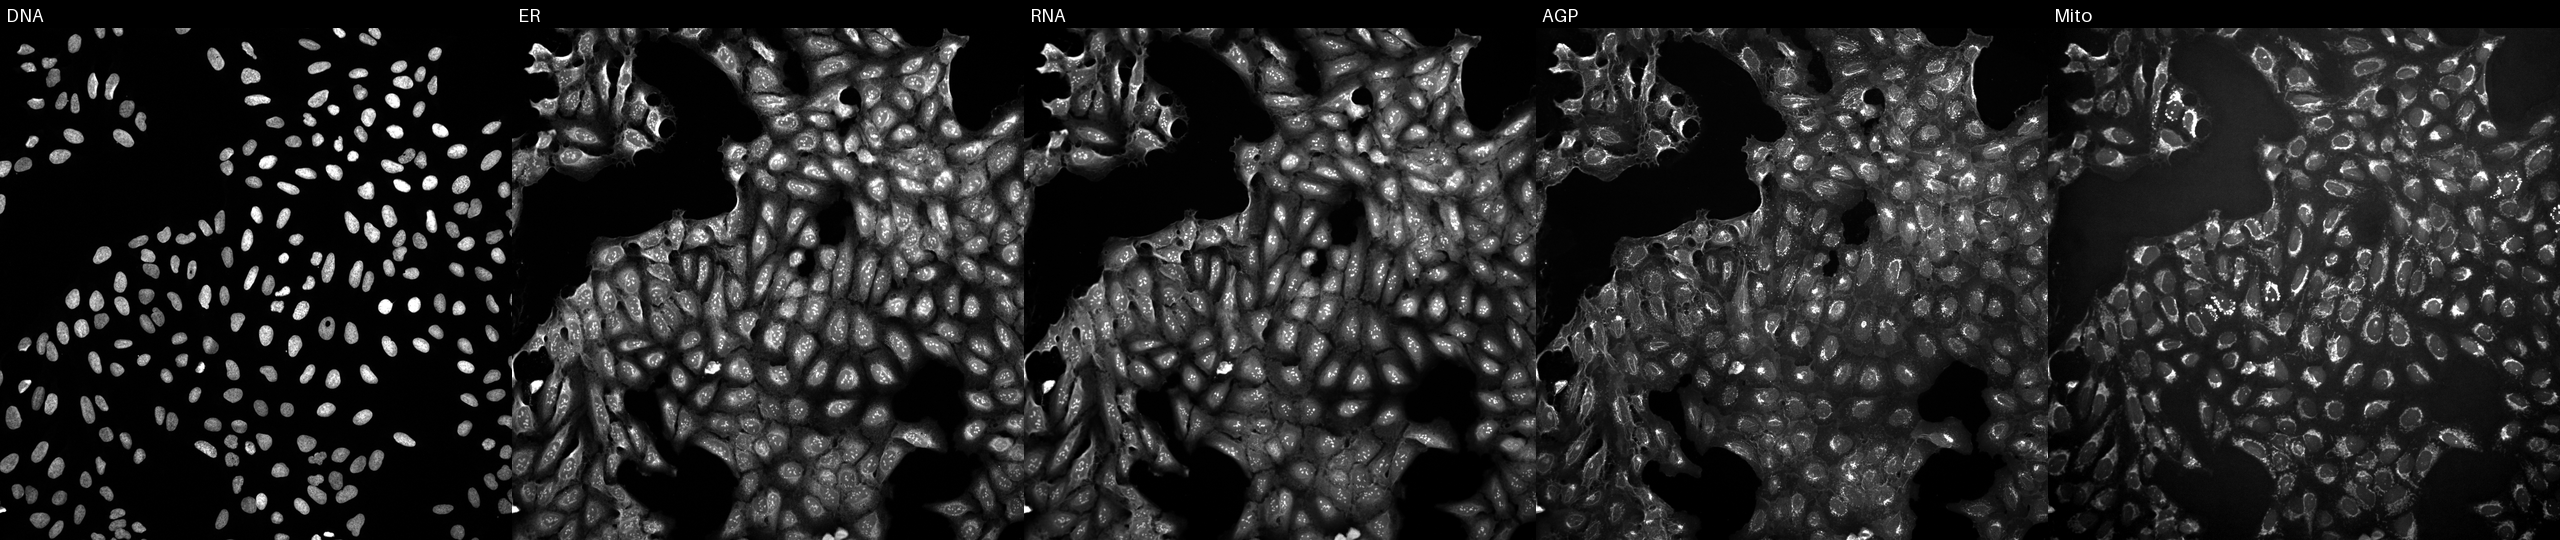
Five-channel Cell Painting image of U2OS cells exposed to DMSO alone as a negative control (JUMP id JCP2022_033924). From left to right: DNA, ER, RNA, AGP, and Mito. Source 10, plate Dest210803-153958, well G03.